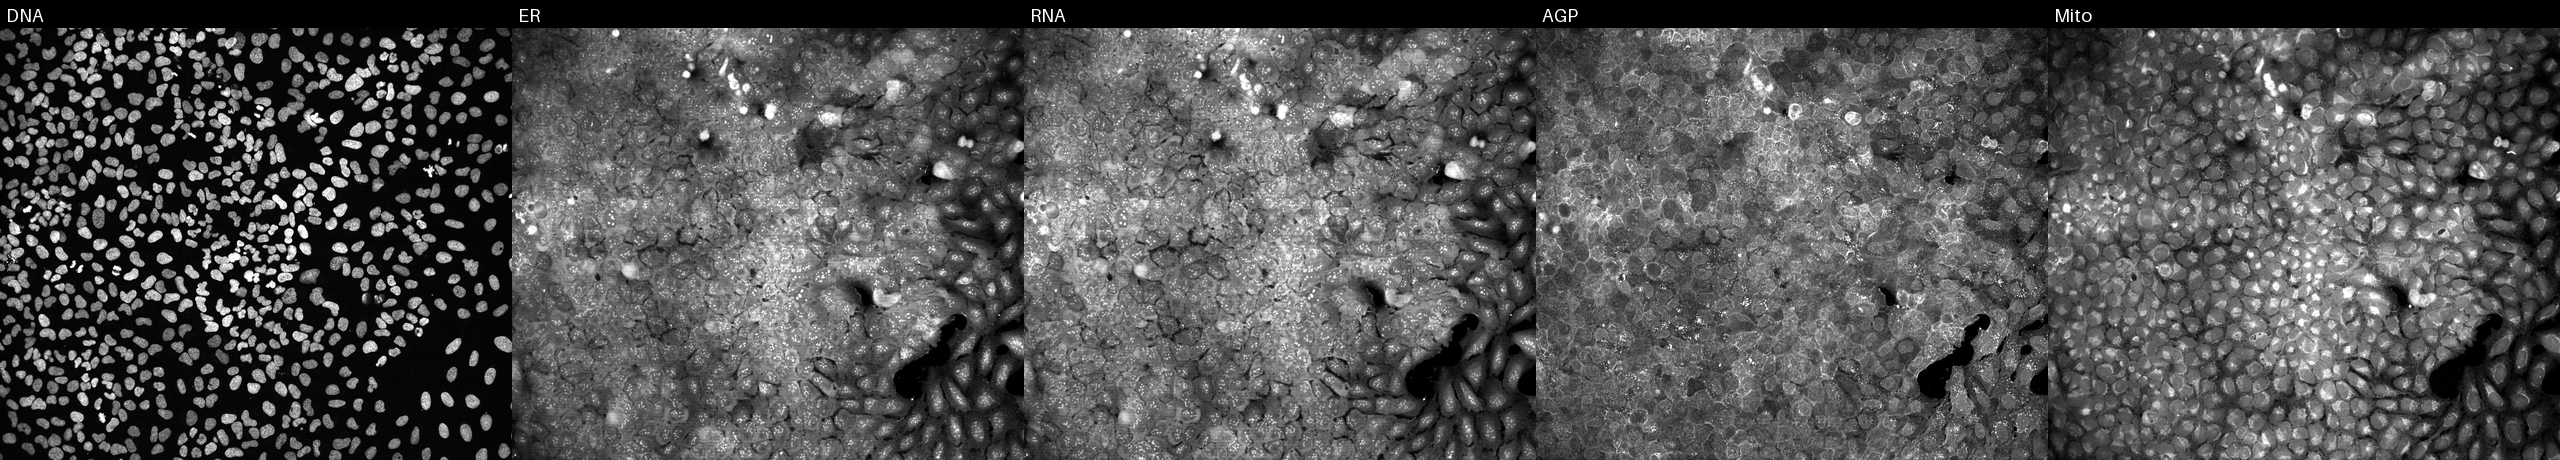
From left to right: Hoechst 33342, concanavalin A, SYTO 14, phalloidin and WGA, MitoTracker. U2OS osteosarcoma cells with NQO2 knocked out by CRISPR (JUMP id JCP2022_804675). Cell Painting assay, JUMP-CP dataset.